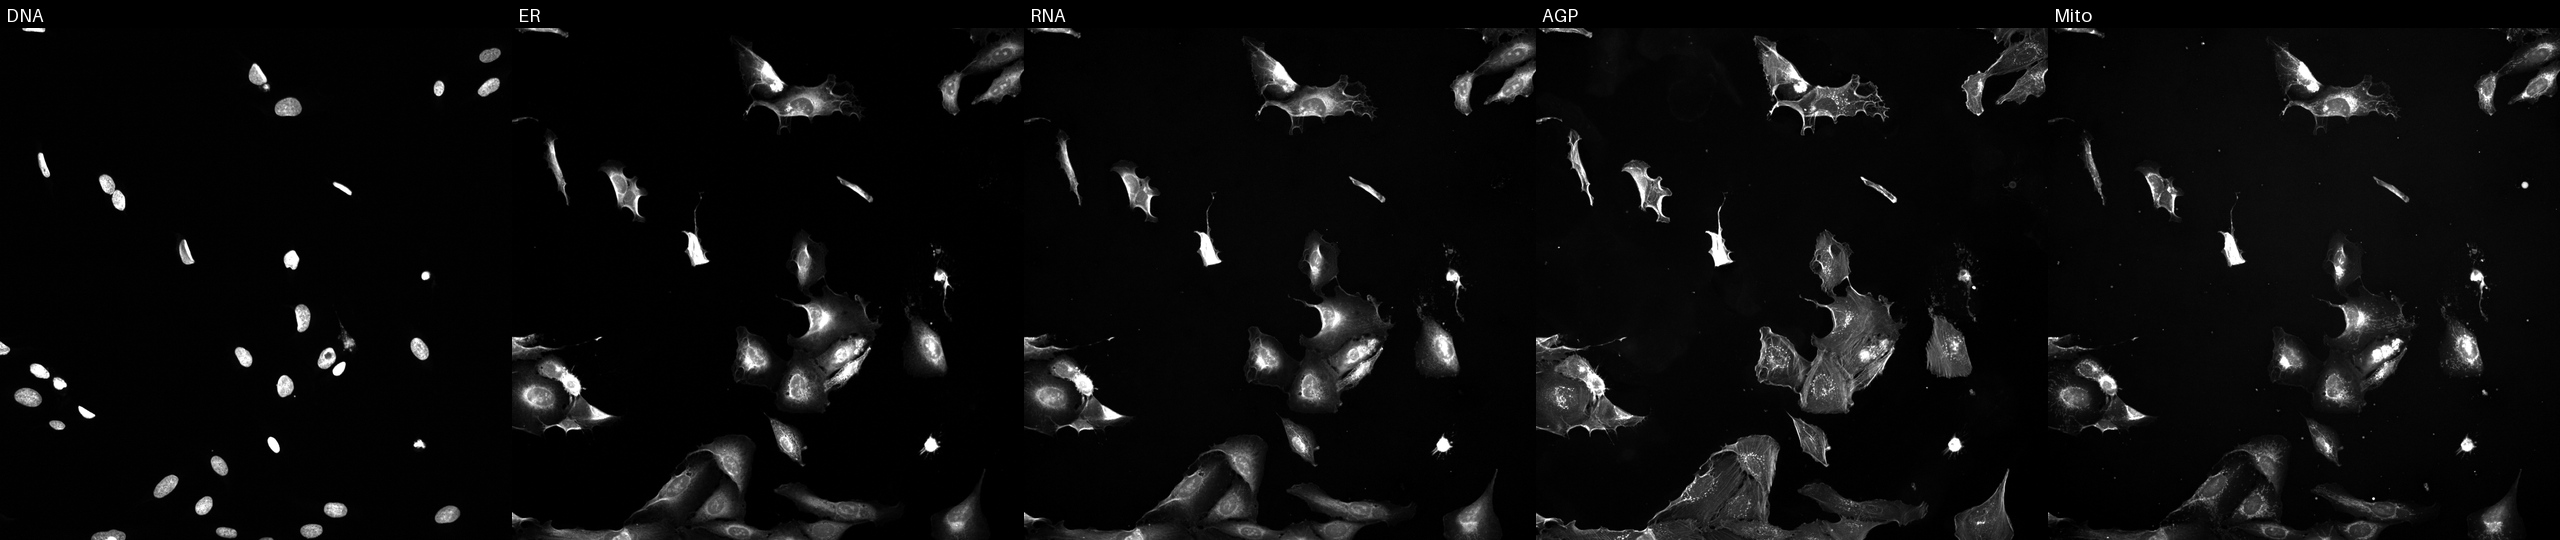
High-content fluorescence microscopy (Cell Painting). Cell line: U2OS. Perturbation: treated with a small-molecule compound (InChIKey HUXYBQXJVXOMKX-UHFFFAOYSA-N) [SMILES: CC(C)CC(=O)N=c1[nH][nH]c2c1CN(C(=O)C1CCN(C)CC1)C2(C)C]. The five panels, left to right, show DNA (nuclei); ER (endoplasmic reticulum); RNA (nucleoli and cytoplasmic RNA); AGP (actin cytoskeleton, Golgi, and plasma membrane); Mito (mitochondria).